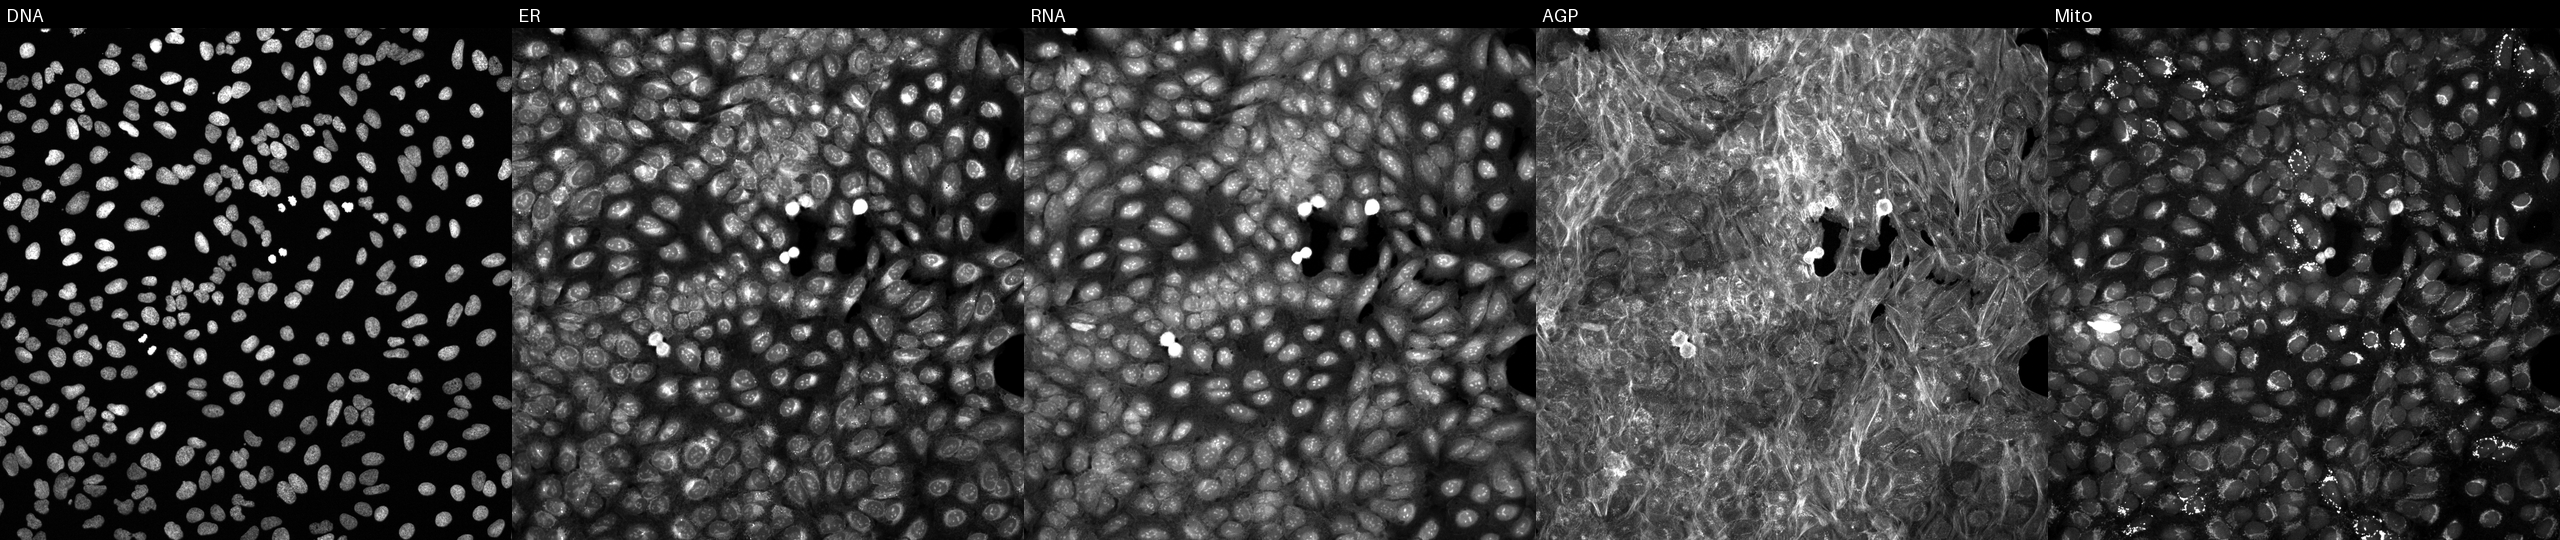
High-content fluorescence microscopy (Cell Painting). Cell line: U2OS. Perturbation: exposed to a small-molecule compound (InChIKey DXZRBHUCOHBAHP-UHFFFAOYSA-N). Channels (left→right): Hoechst 33342, concanavalin A, SYTO 14, phalloidin and WGA, MitoTracker. Source 6, plate 110000294901, well C13.